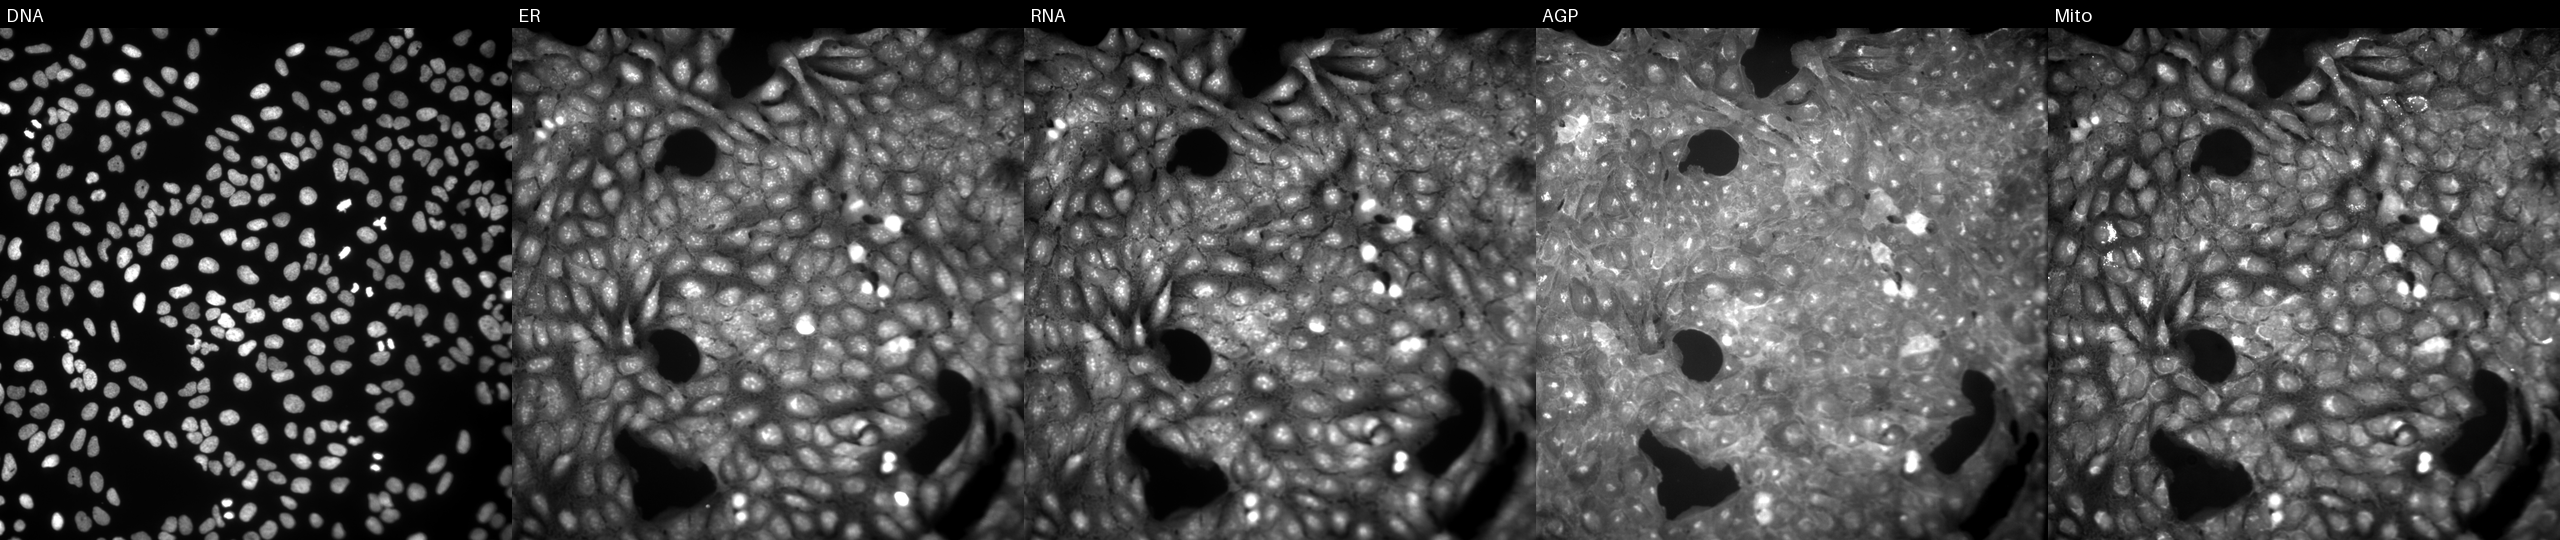
The five panels, left to right, show DNA (nuclei); ER (endoplasmic reticulum); RNA (nucleoli and cytoplasmic RNA); AGP (actin cytoskeleton, Golgi, and plasma membrane); Mito (mitochondria). U2OS osteosarcoma cells perturbed with a small-molecule compound (InChIKey NWWFZLKJMMYAGJ-UHFFFAOYSA-N) [SMILES: O=C(NCCSCc1ccccc1)c1ccc(C2SCC(=O)N2Cc2ccccc2)cc1]. Cell Painting assay, JUMP-CP dataset. Source 9, plate GR00003381, well Y41.